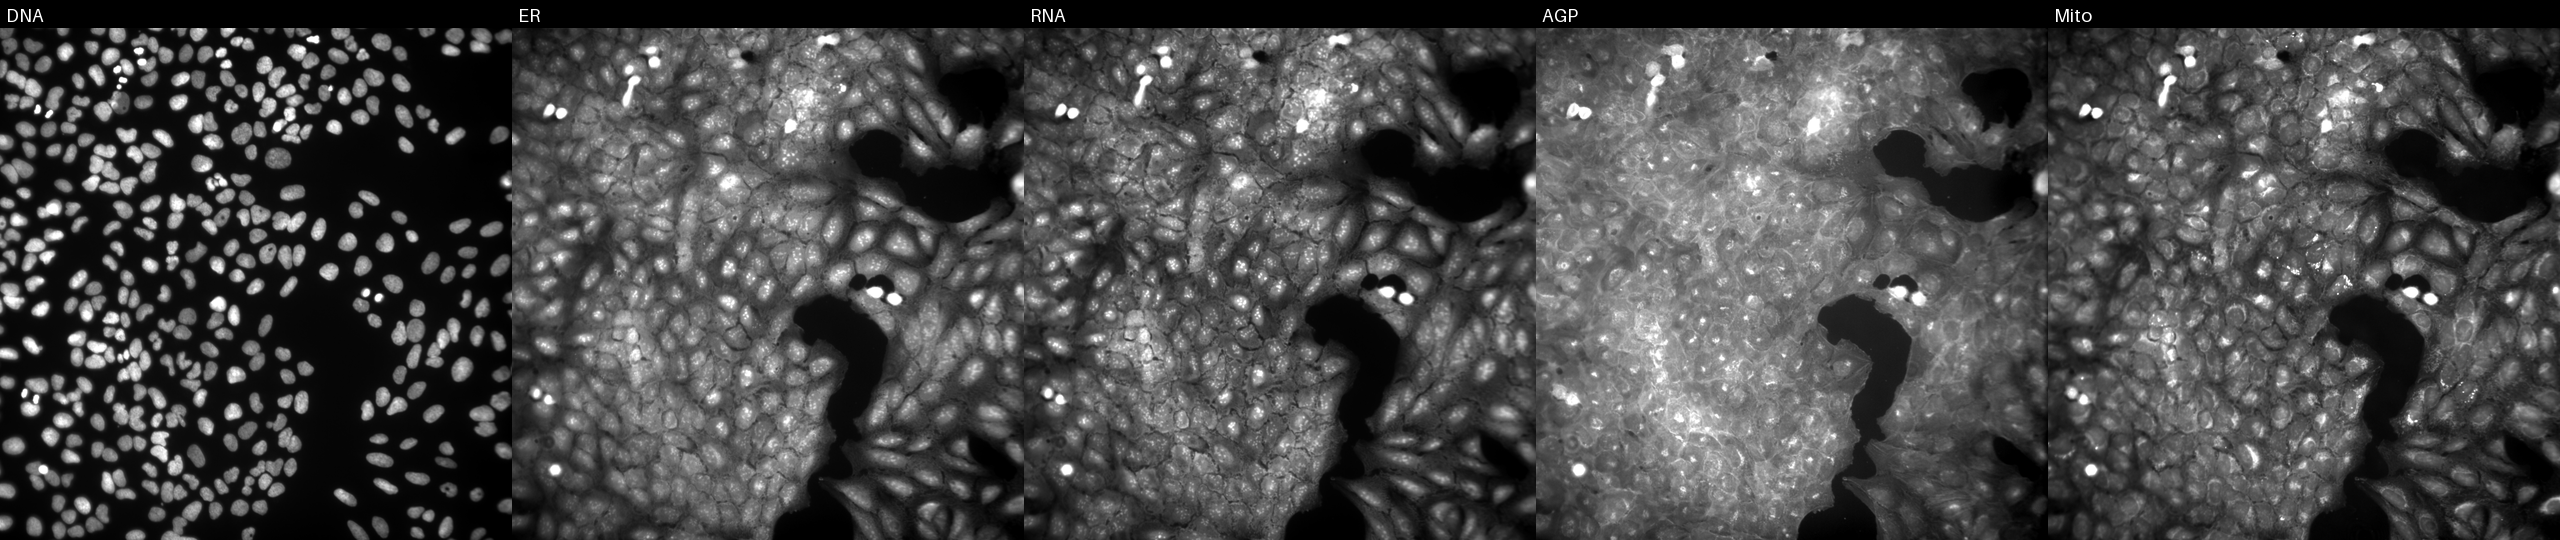
U2OS cells, Cell Painting assay, treated with DMSO vehicle only (negative control) (JUMP id JCP2022_033924). From left to right: Hoechst 33342, concanavalin A, SYTO 14, phalloidin and WGA, MitoTracker. Each panel is percentile-stretched 16-bit fluorescence.